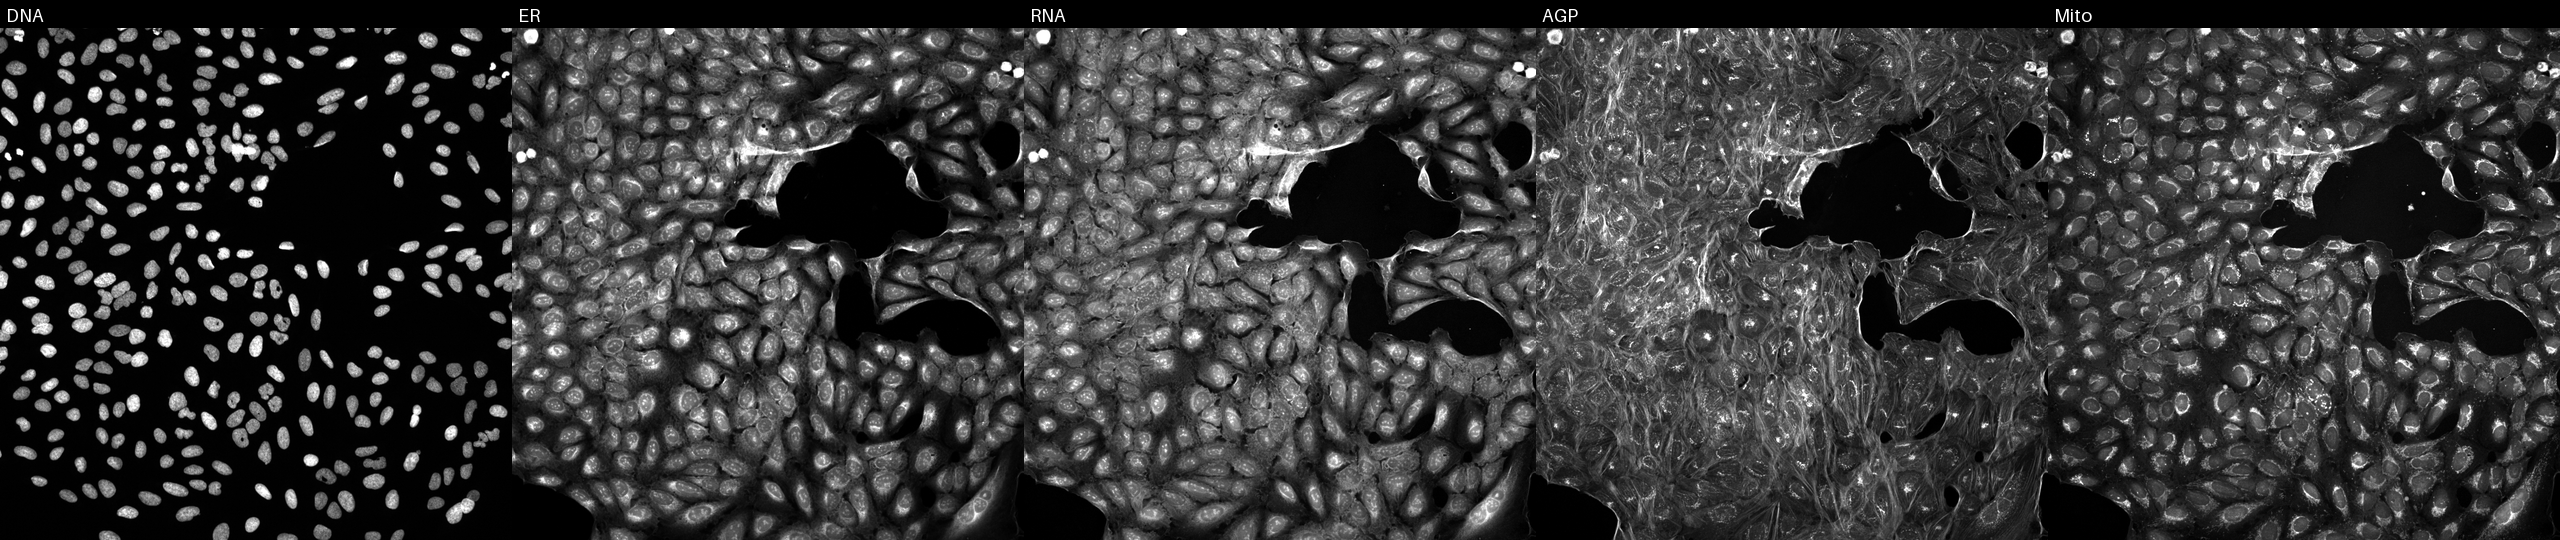
JUMP Cell Painting — TARGET2 plate. U2OS cells exposed to a small-molecule compound (InChIKey KPYSYYIEGFHWSV-UHFFFAOYSA-N) (JUMP id JCP2022_046239). From left to right: Hoechst 33342, concanavalin A, SYTO 14, phalloidin and WGA, MitoTracker.